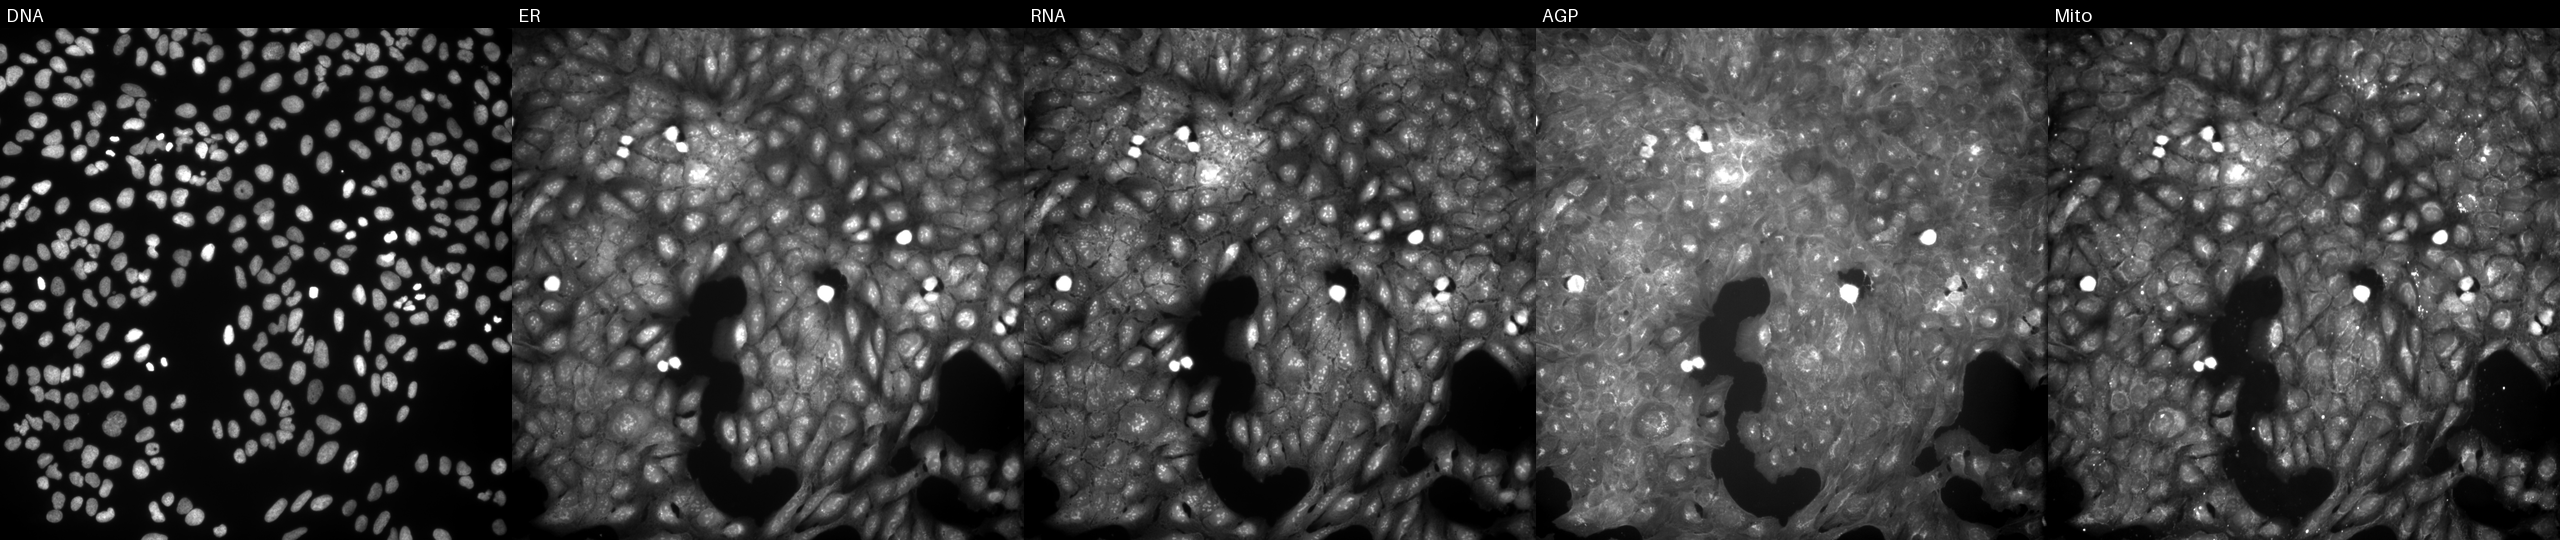
U2OS cells, Cell Painting assay, exposed to a small-molecule compound (JUMP id JCP2022_037224). From left to right: DNA (nuclei); ER (endoplasmic reticulum); RNA (nucleoli and cytoplasmic RNA); AGP (actin cytoskeleton, Golgi, and plasma membrane); Mito (mitochondria). Each panel is percentile-stretched 16-bit fluorescence.